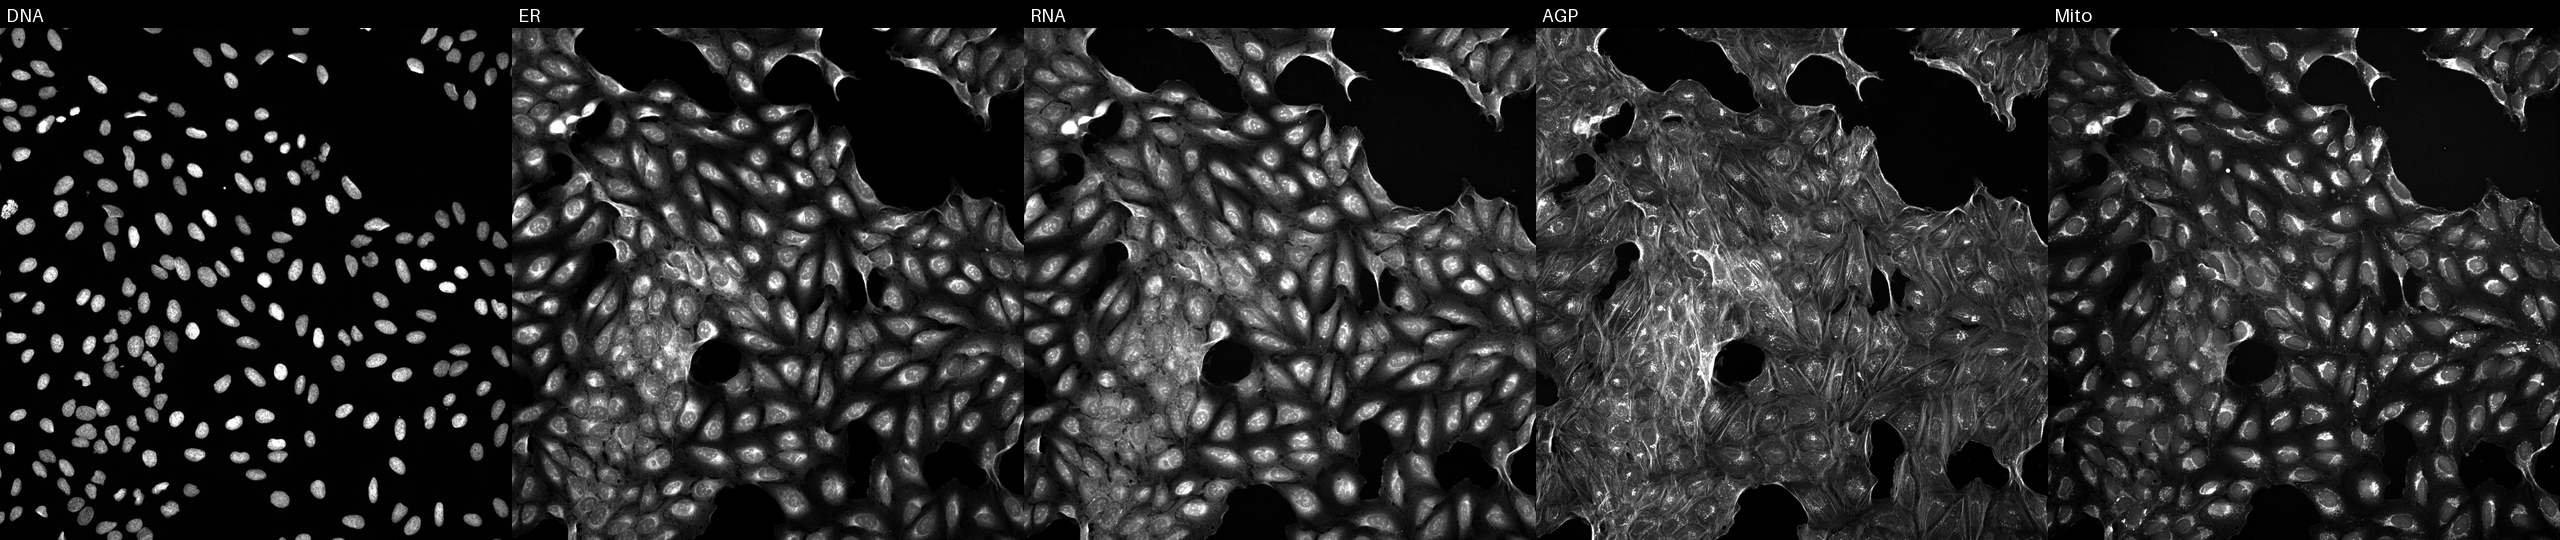
JUMP Cell Painting — TARGET2 plate. U2OS cells exposed to a small-molecule compound (InChIKey LPYXWGMUVRGUOY-UHFFFAOYSA-N) [SMILES: OCC(O)c1oc(O)c(O)c1O]. Panels show, left to right, DNA, ER, RNA, AGP, and Mito. Source 5, plate ACPJUM051, well A03.